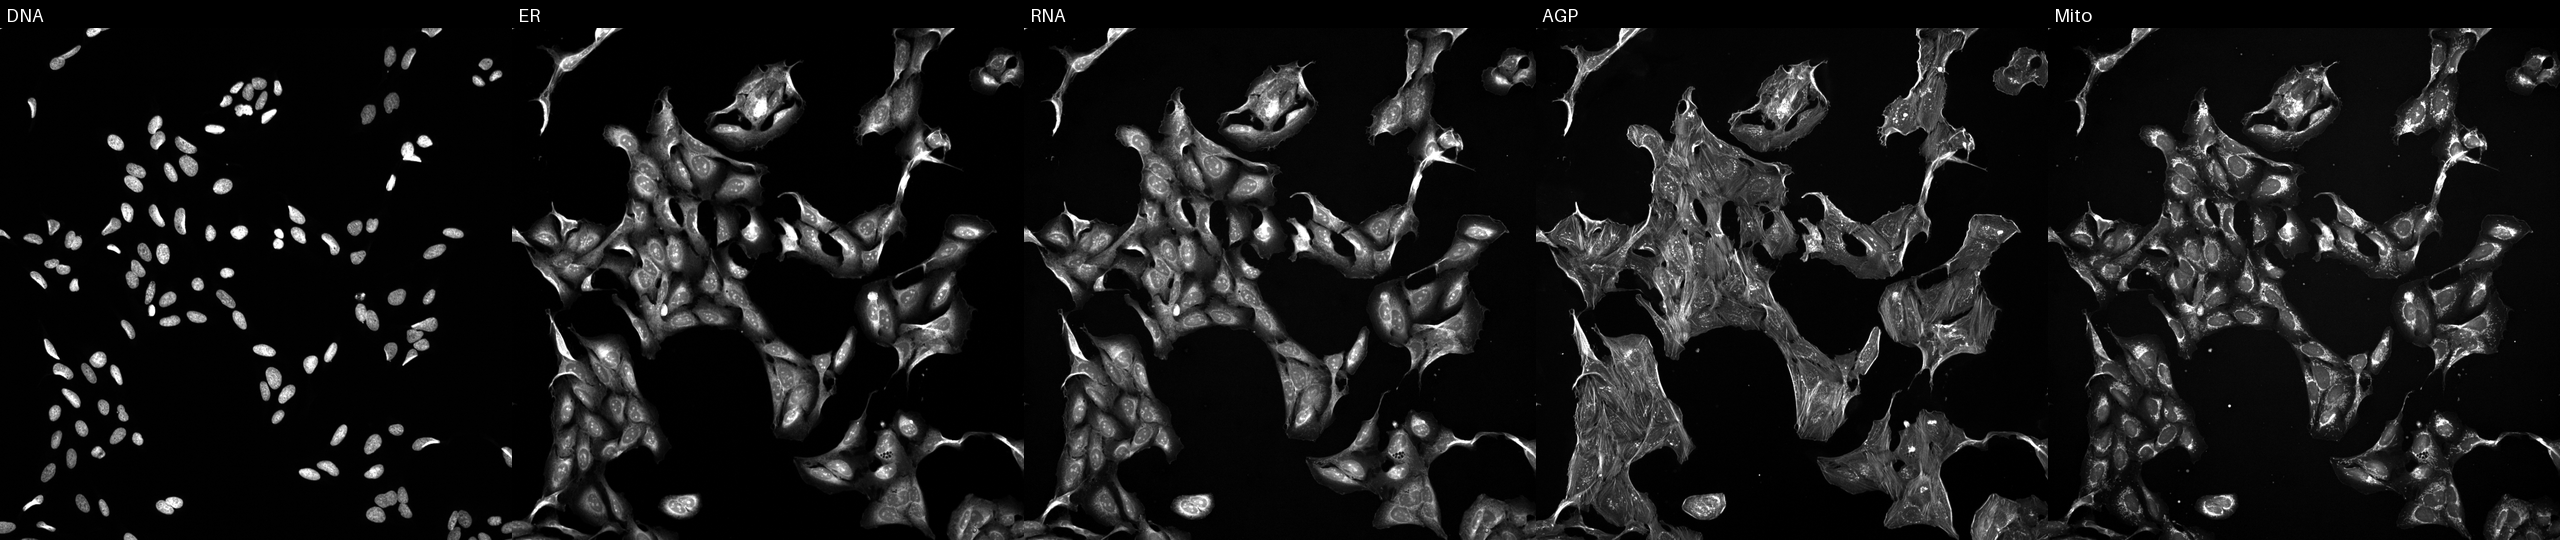
U2OS cells, Cell Painting assay, perturbed with a small-molecule compound (InChIKey WYWHKKSPHMUBEB-UHFFFAOYSA-N) (JUMP id JCP2022_102083). Panels show, left to right, Hoechst 33342, concanavalin A, SYTO 14, phalloidin and WGA, MitoTracker. Each panel is percentile-stretched 16-bit fluorescence. Source 5, plate ACPJUM032, well D20.